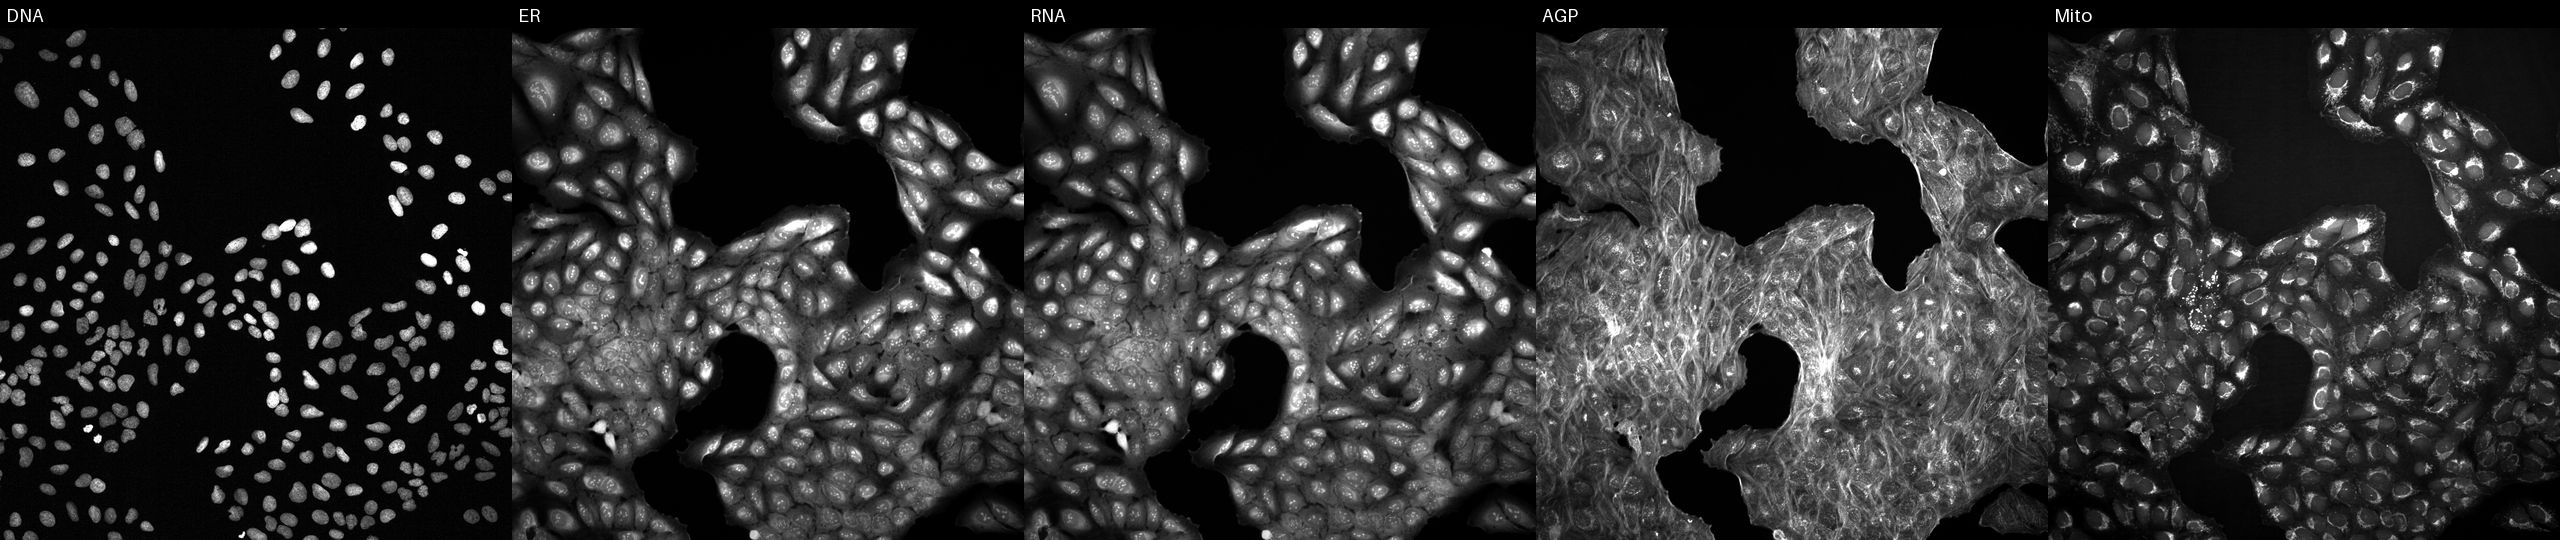
U2OS cells, Cell Painting assay, with an unidentified perturbation (not annotated in JUMP metadata). From left to right: Hoechst 33342, concanavalin A, SYTO 14, phalloidin and WGA, MitoTracker. Each panel is percentile-stretched 16-bit fluorescence.